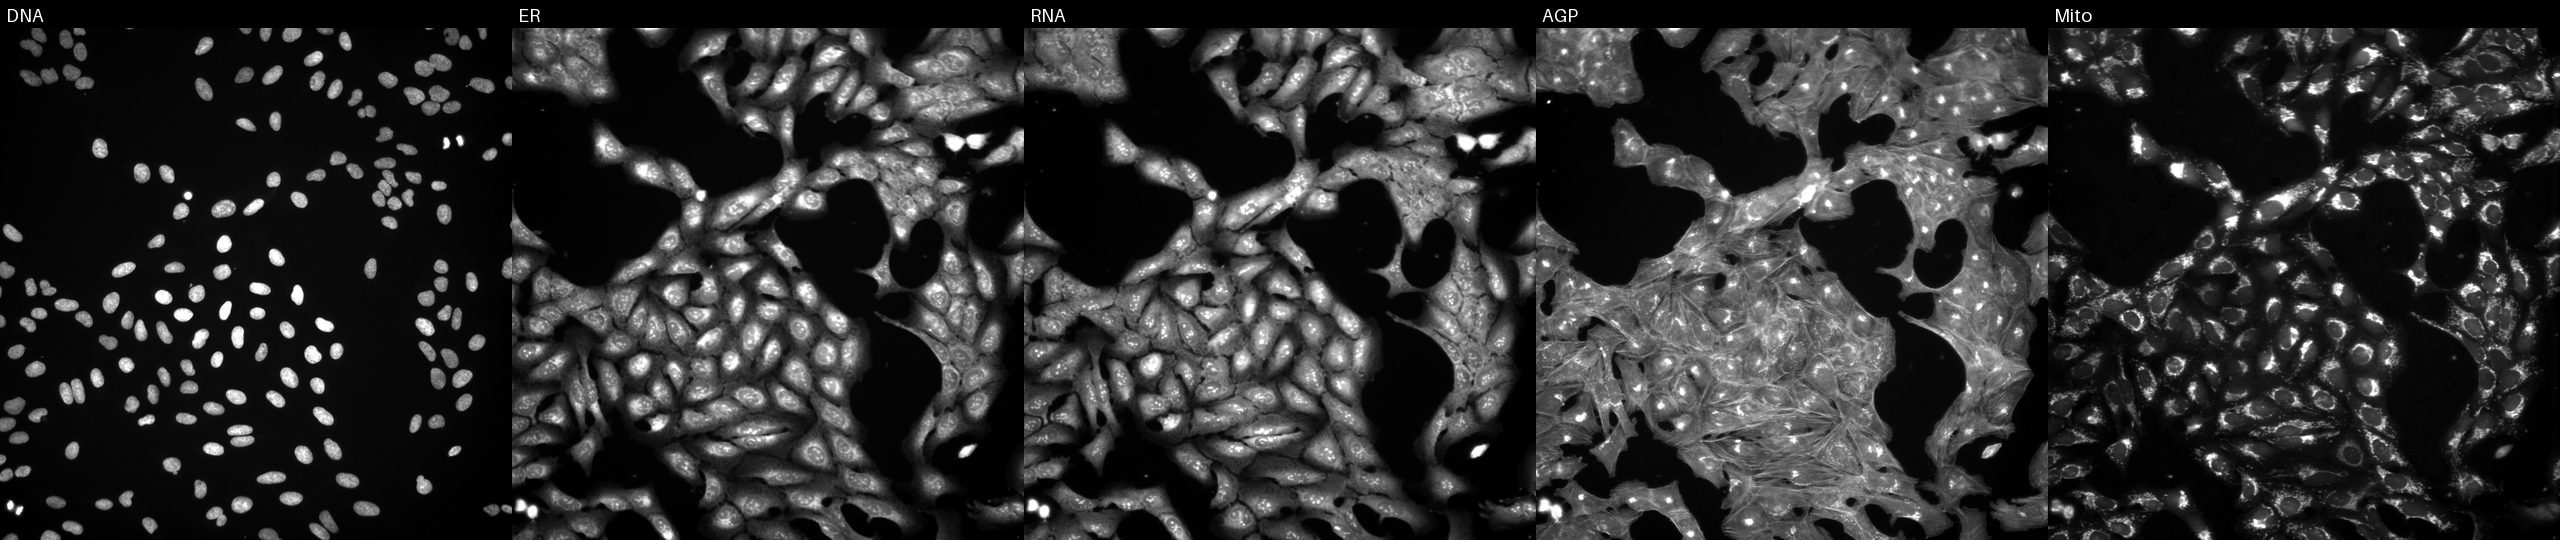
High-content fluorescence microscopy (Cell Painting). Cell line: U2OS. Perturbation: treated with a small-molecule compound (JUMP id JCP2022_107513). Panels show, left to right, DNA (nuclei); ER (endoplasmic reticulum); RNA (nucleoli and cytoplasmic RNA); AGP (actin cytoskeleton, Golgi, and plasma membrane); Mito (mitochondria). Source 3, plate BR5867b3, well F18.